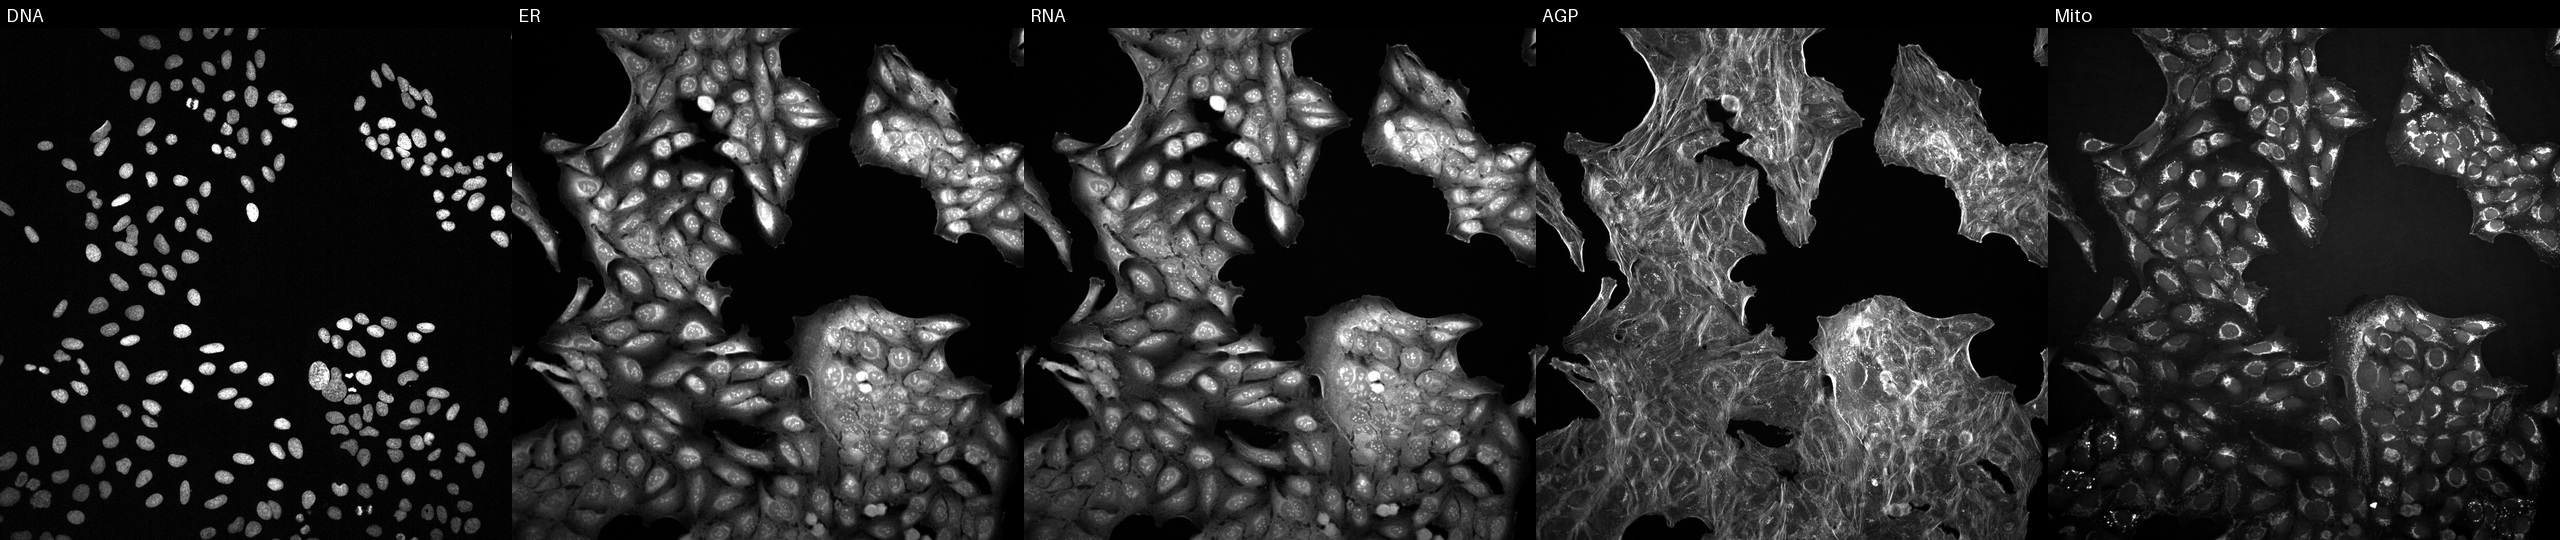
JUMP Cell Painting — COMPOUND plate. U2OS cells perturbed with a small-molecule compound (InChIKey PURFUZBCTZVBGF-UHFFFAOYSA-N) (JUMP id JCP2022_071065). The five panels, left to right, show DNA (nuclei); ER (endoplasmic reticulum); RNA (nucleoli and cytoplasmic RNA); AGP (actin cytoskeleton, Golgi, and plasma membrane); Mito (mitochondria).